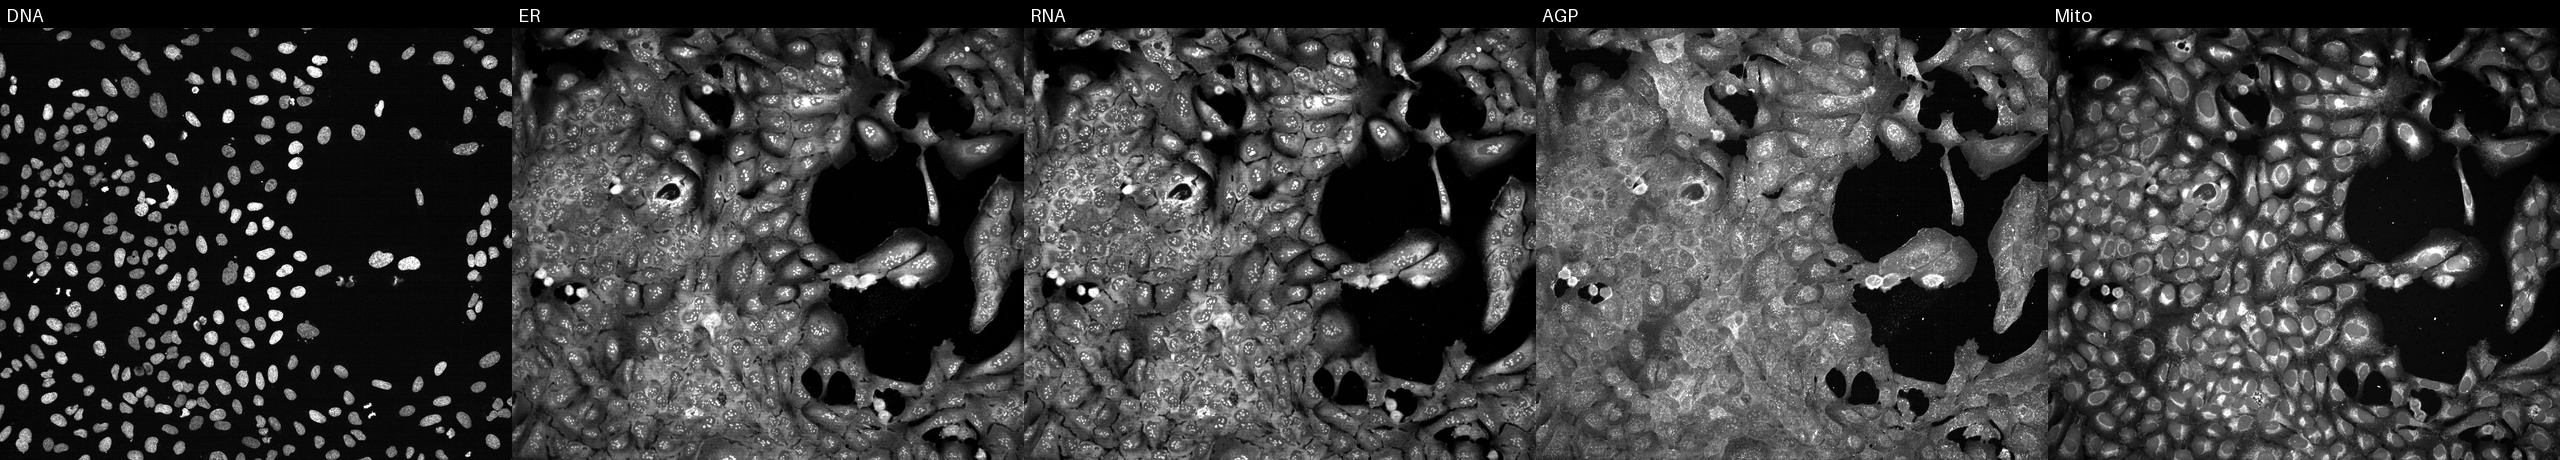
U2OS cells, Cell Painting assay, following CRISPR knockout of ADH1B. Channels (left→right): DNA, ER, RNA, AGP, and Mito. Each panel is percentile-stretched 16-bit fluorescence.